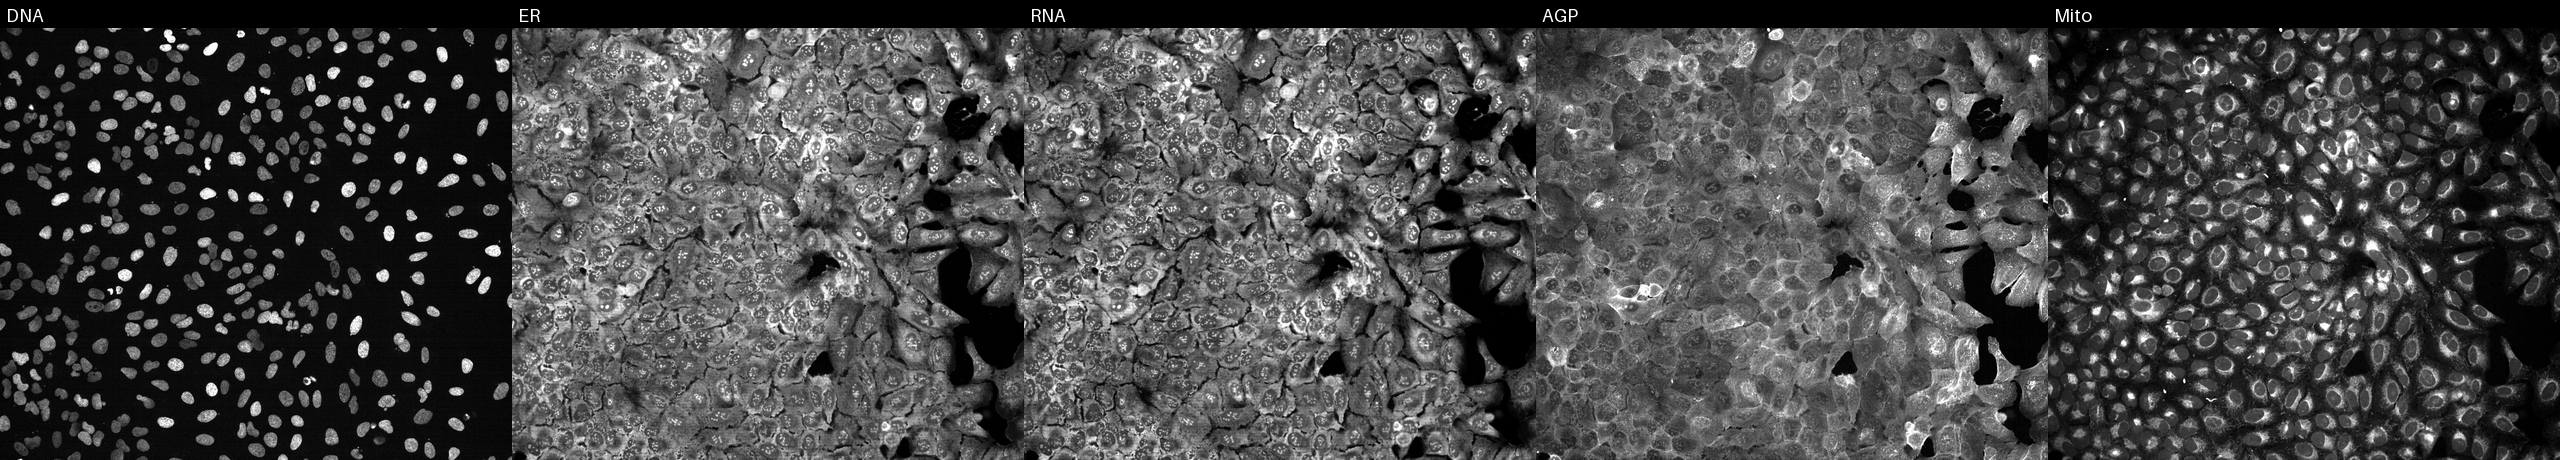
Five-channel Cell Painting image of U2OS cells following CRISPR knockout of KRT8. The five panels, left to right, show DNA, ER, RNA, AGP, and Mito. Source 13, plate CP-CC9-R2-01, well G14.